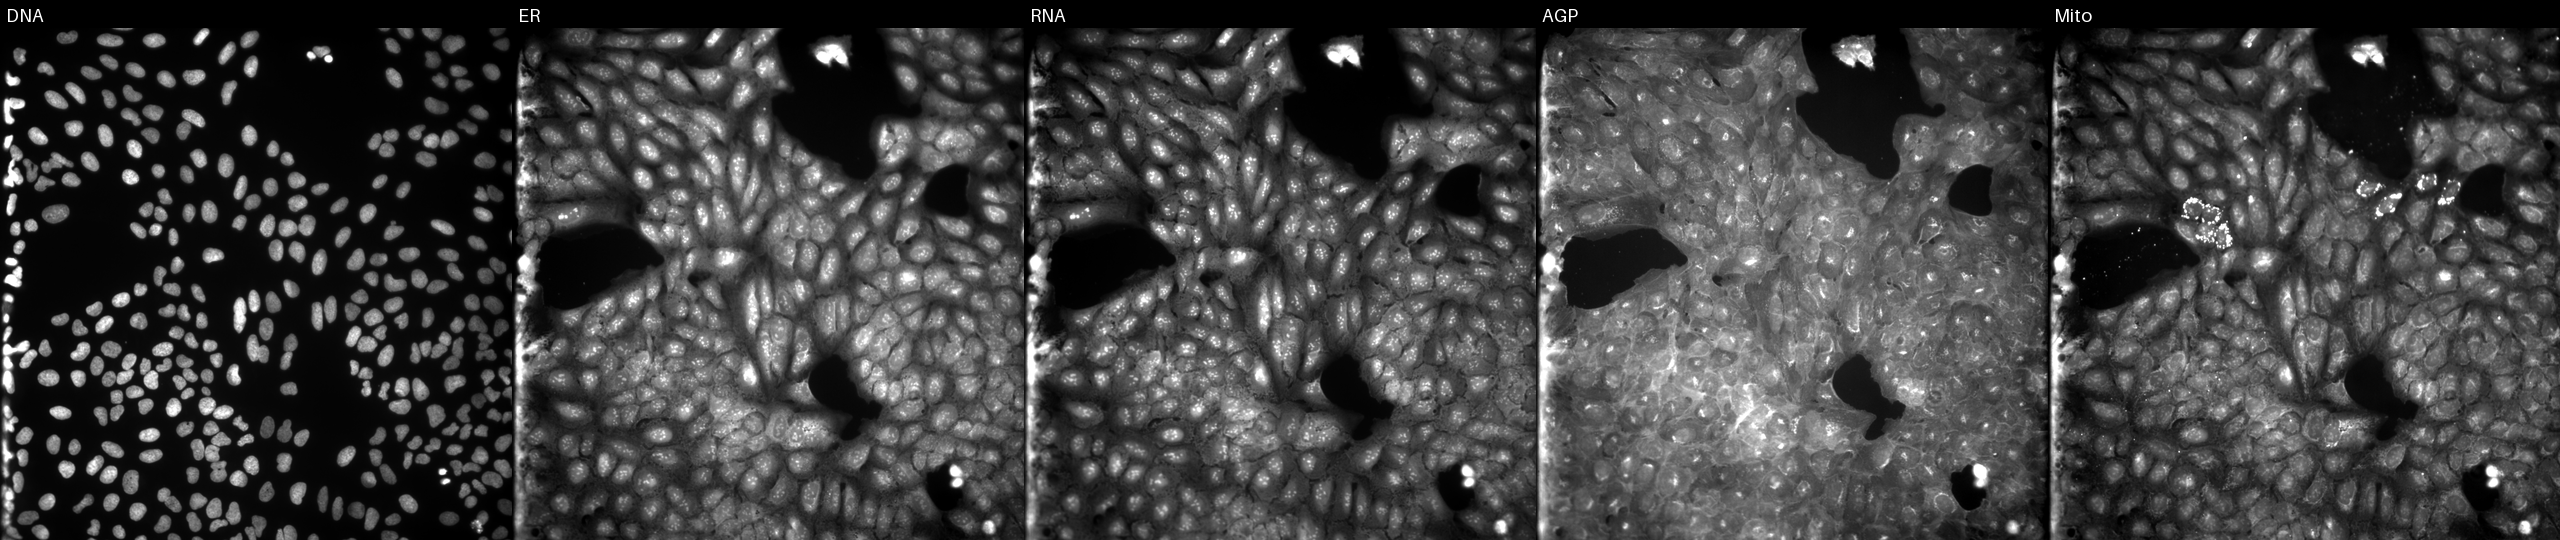
U2OS cells, Cell Painting assay, perturbed with a small-molecule compound (JUMP id JCP2022_104523). From left to right: Hoechst 33342, concanavalin A, SYTO 14, phalloidin and WGA, MitoTracker. Each panel is percentile-stretched 16-bit fluorescence. Source 9, plate GR00003382, well V11.